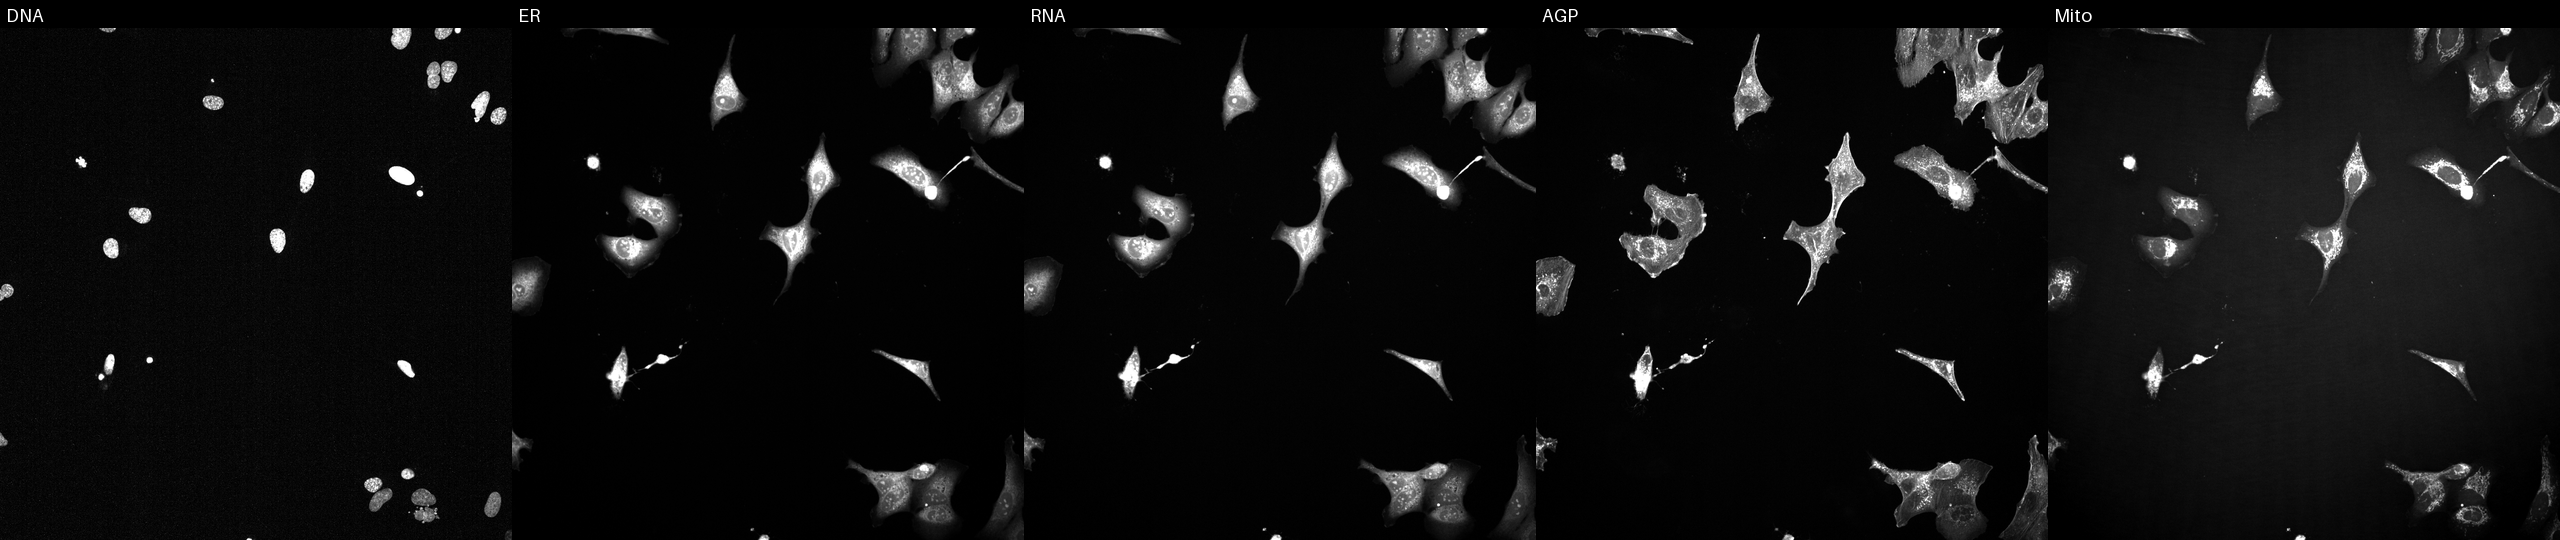
High-content fluorescence microscopy (Cell Painting). Cell line: U2OS. Perturbation: treated with a small-molecule compound (InChIKey XQVVPGYIWAGRNI-UHFFFAOYSA-N) (JUMP id JCP2022_105442). Channels (left→right): Hoechst 33342, concanavalin A, SYTO 14, phalloidin and WGA, MitoTracker.